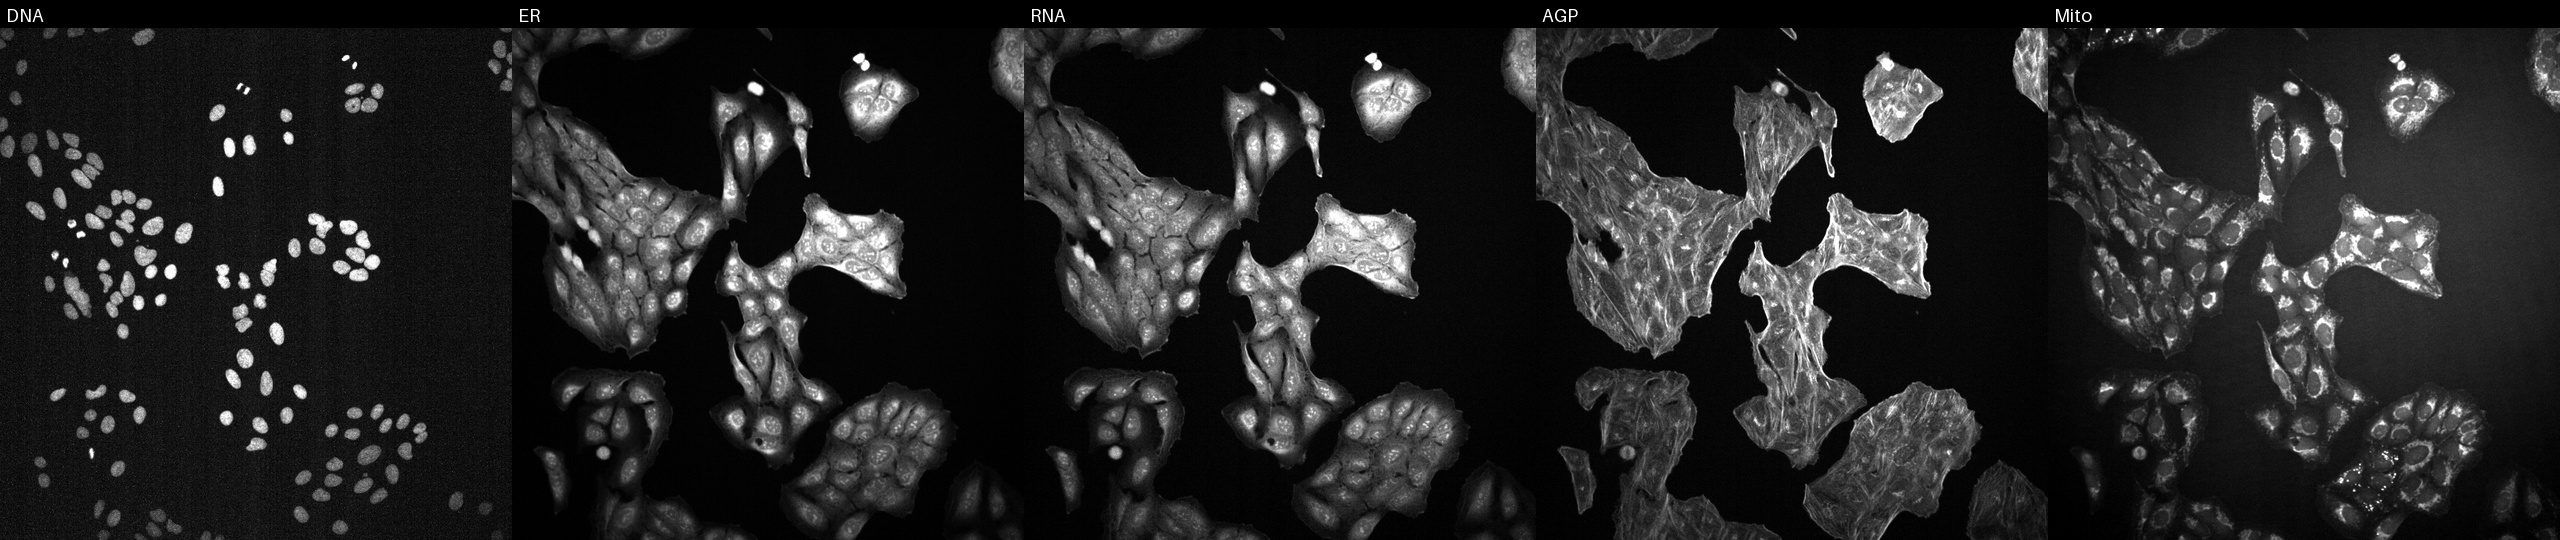
Five-channel Cell Painting image of U2OS cells treated with DMSO vehicle only (negative control) (JUMP id JCP2022_033924). Panels show, left to right, Hoechst 33342, concanavalin A, SYTO 14, phalloidin and WGA, MitoTracker.